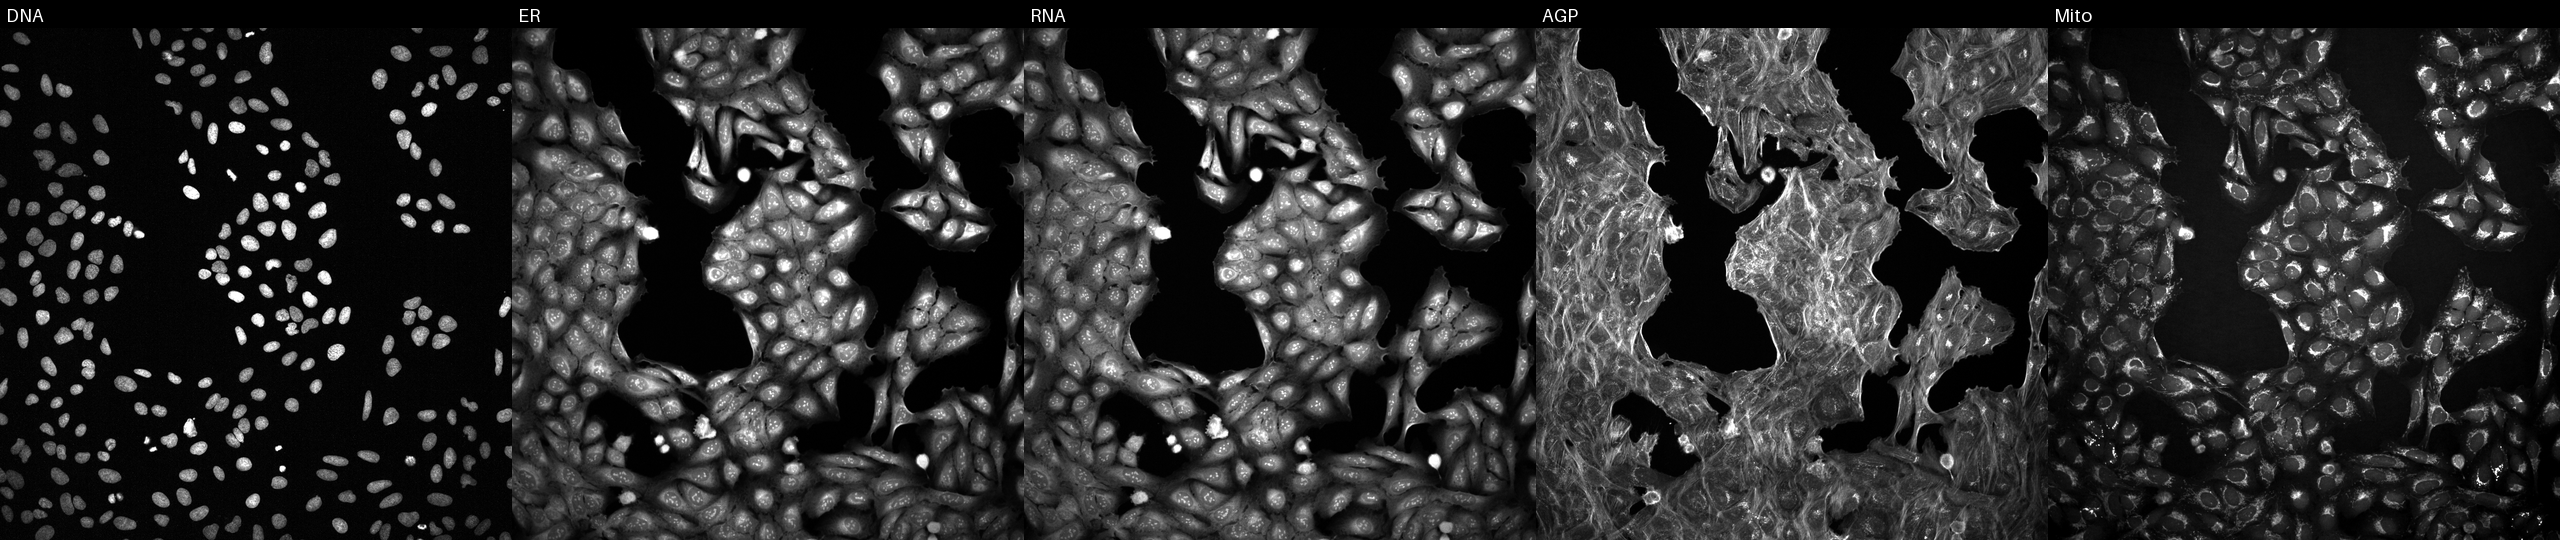
This image strip shows the five Cell Painting channels for a single field of U2OS cells exposed to a small-molecule compound (InChIKey IZMBZGJPJJNMPS-UHFFFAOYSA-N). The five panels, left to right, show Hoechst 33342, concanavalin A, SYTO 14, phalloidin and WGA, MitoTracker.